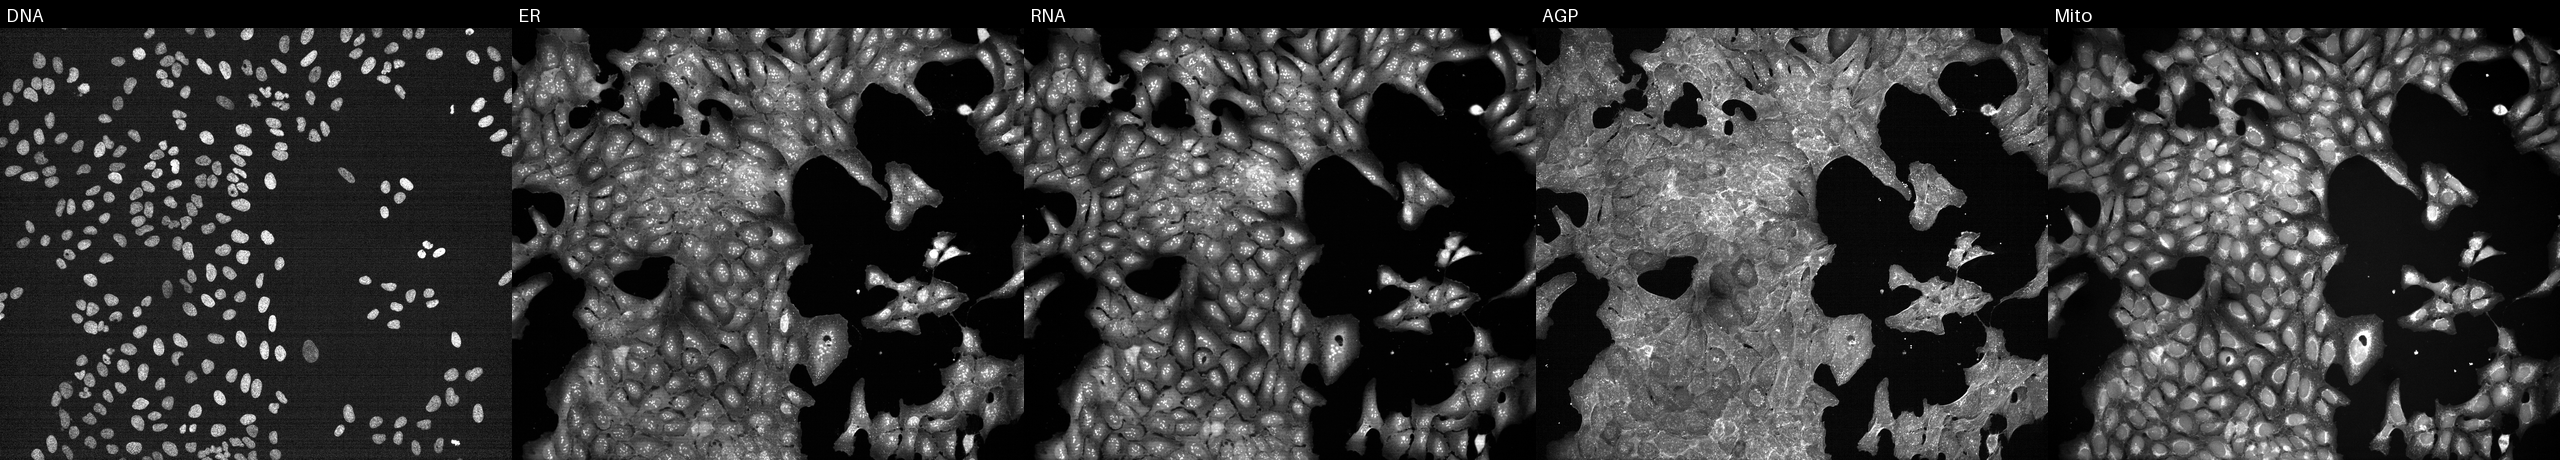
U2OS cells, Cell Painting assay, perturbed with a small-molecule compound (JUMP id JCP2022_067886). From left to right: DNA, ER, RNA, AGP, and Mito. Each panel is percentile-stretched 16-bit fluorescence. Source 7, plate CP1-SC1-25, well L08.